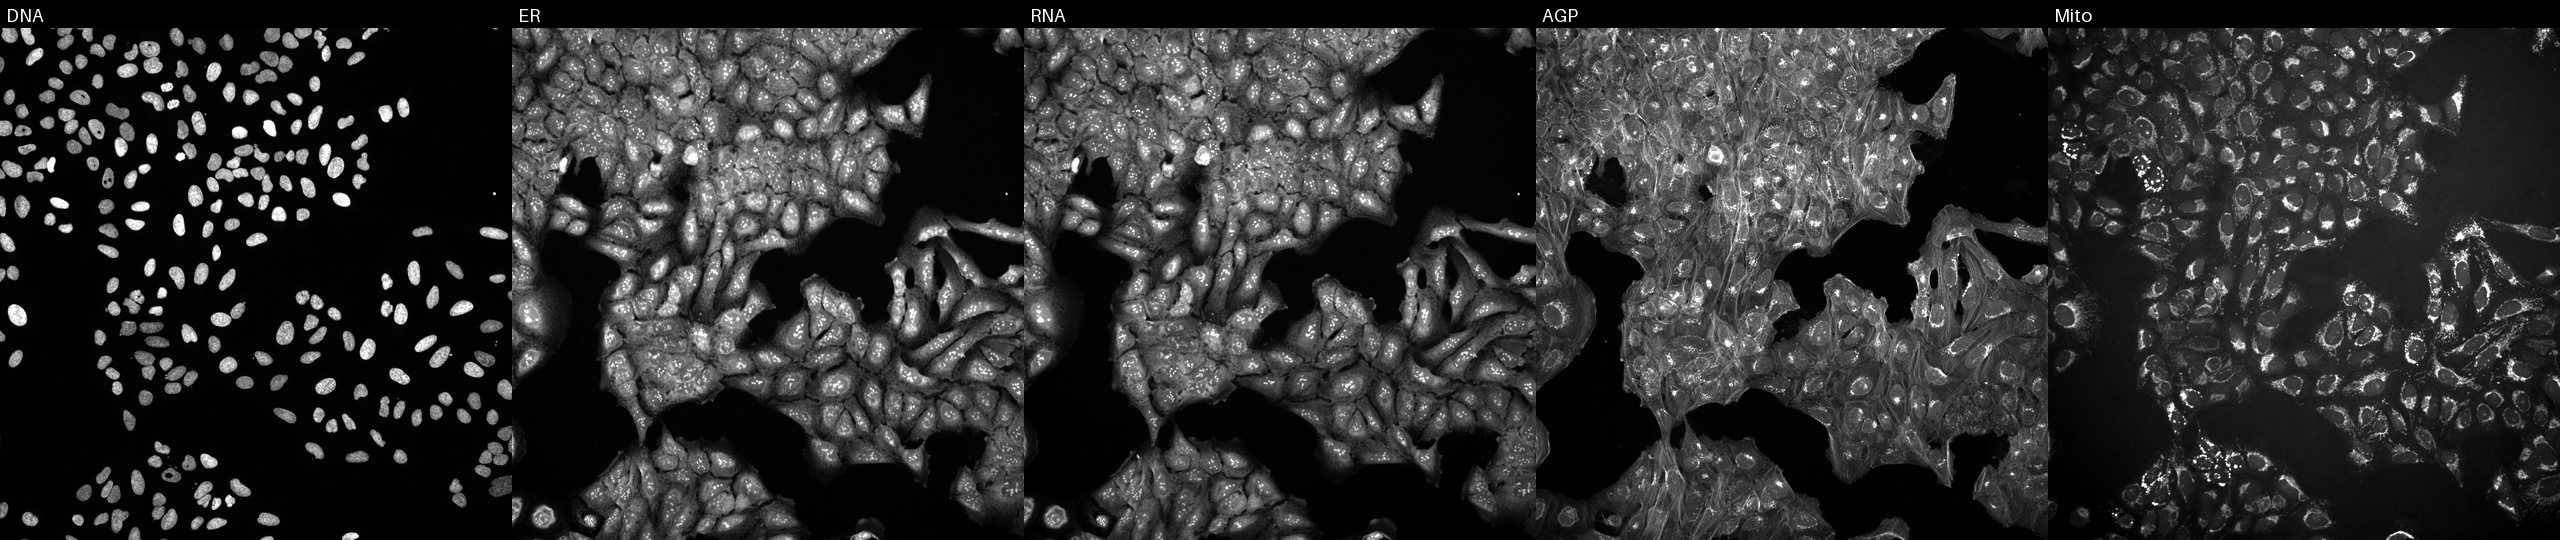
This image strip shows the five Cell Painting channels for a single field of U2OS cells perturbed with a small-molecule compound (InChIKey VOYXOYFIUNFGDQ-UHFFFAOYSA-N) (JUMP id JCP2022_095353). From left to right: Hoechst 33342, concanavalin A, SYTO 14, phalloidin and WGA, MitoTracker.